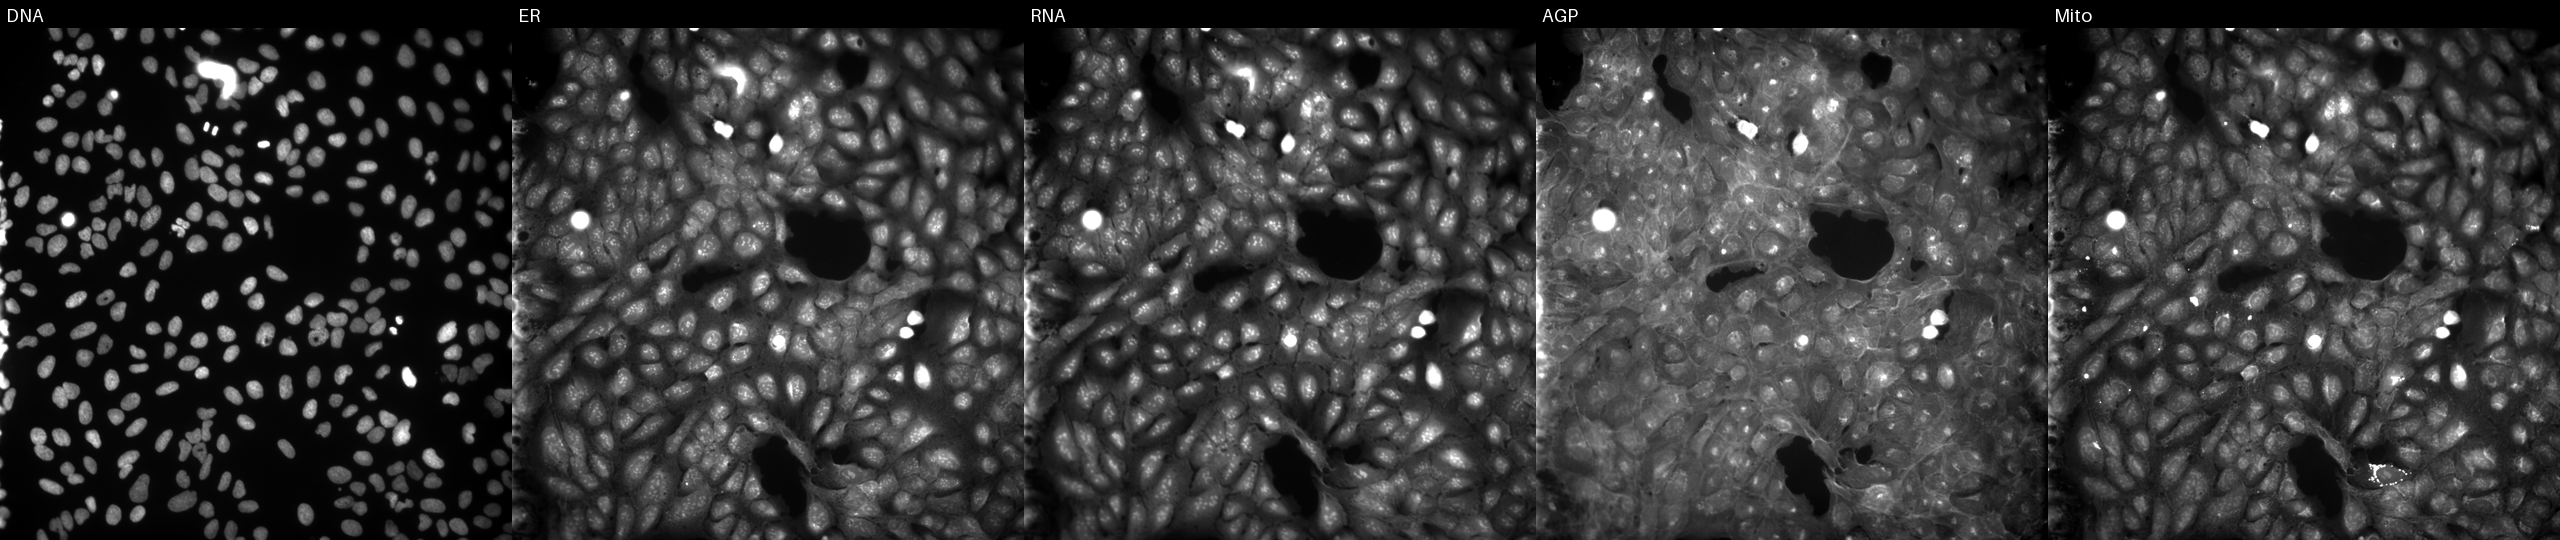
U2OS cells, Cell Painting assay, treated with a small-molecule compound (InChIKey LHVYMXGBVNXXCN-UHFFFAOYSA-N). Channels (left→right): DNA, ER, RNA, AGP, and Mito. Each panel is percentile-stretched 16-bit fluorescence.